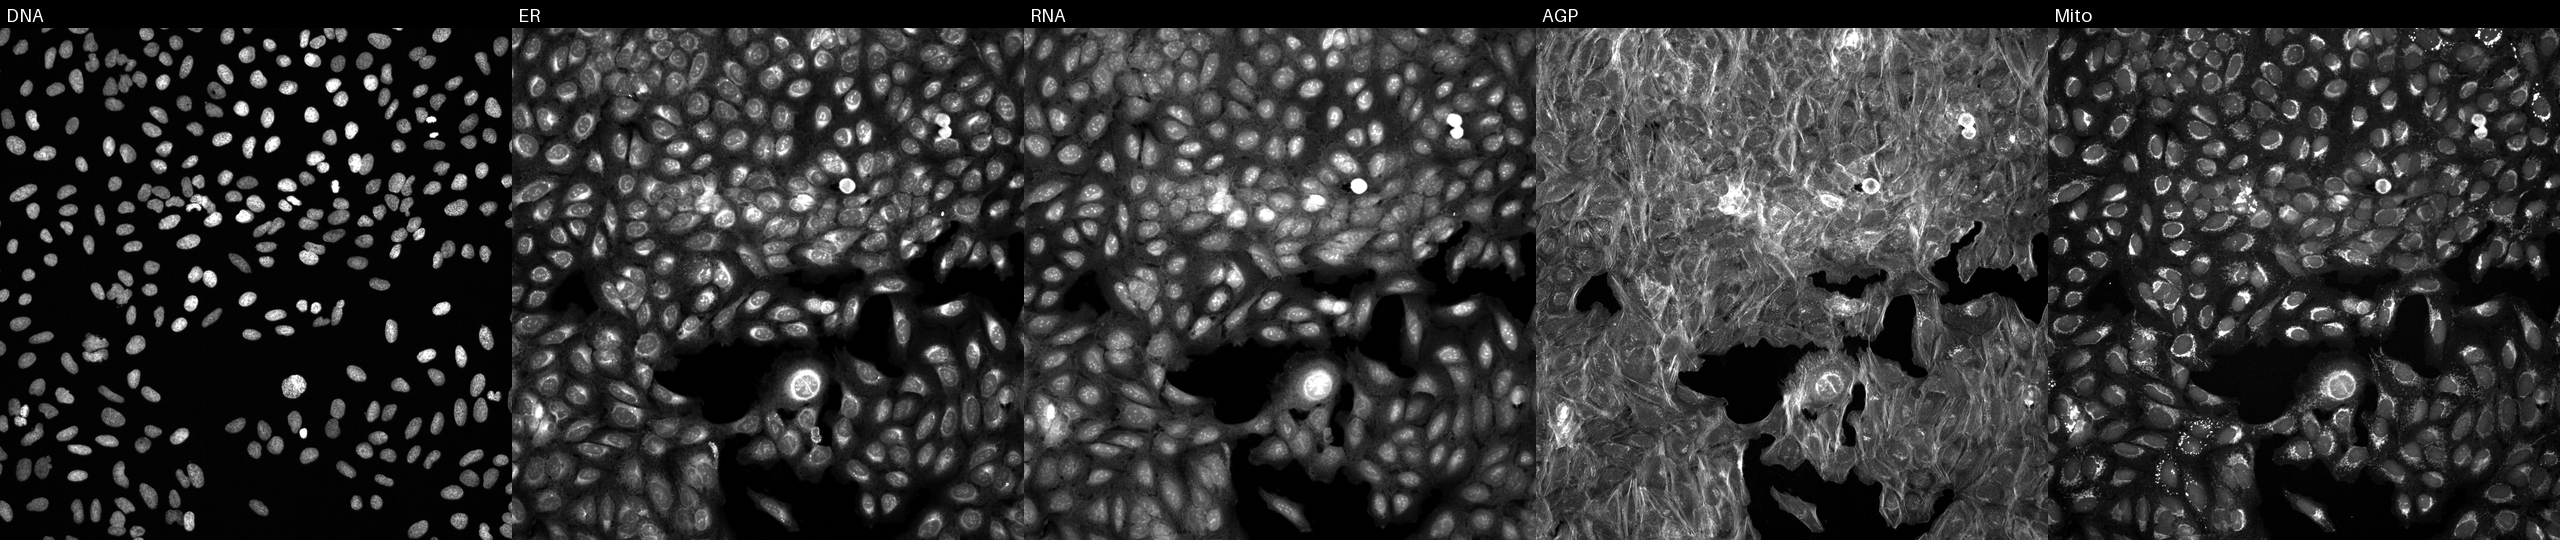
This image strip shows the five Cell Painting channels for a single field of U2OS cells exposed to a small-molecule compound (InChIKey IBAQFPQHRJAVAV-UHFFFAOYSA-N) (JUMP id JCP2022_033936). From left to right: DNA (nuclei); ER (endoplasmic reticulum); RNA (nucleoli and cytoplasmic RNA); AGP (actin cytoskeleton, Golgi, and plasma membrane); Mito (mitochondria).